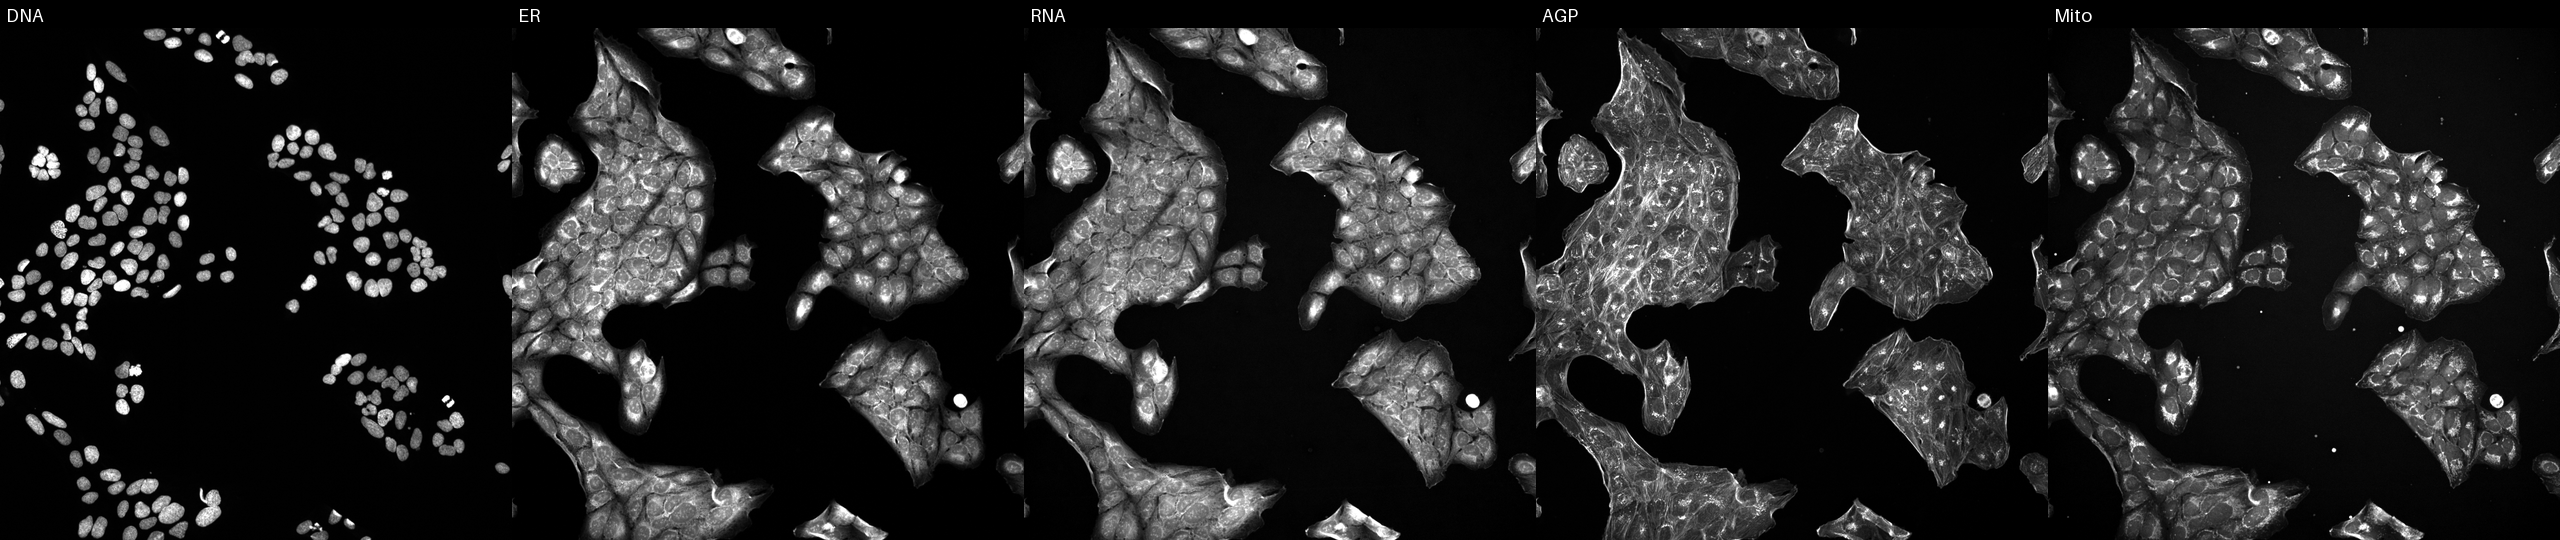
High-content fluorescence microscopy (Cell Painting). Cell line: U2OS. Perturbation: perturbed with a small-molecule compound (InChIKey PBBRWFOVCUAONR-UHFFFAOYSA-N). From left to right: DNA, ER, RNA, AGP, and Mito. Source 5, plate ACPJUM032, well C03.